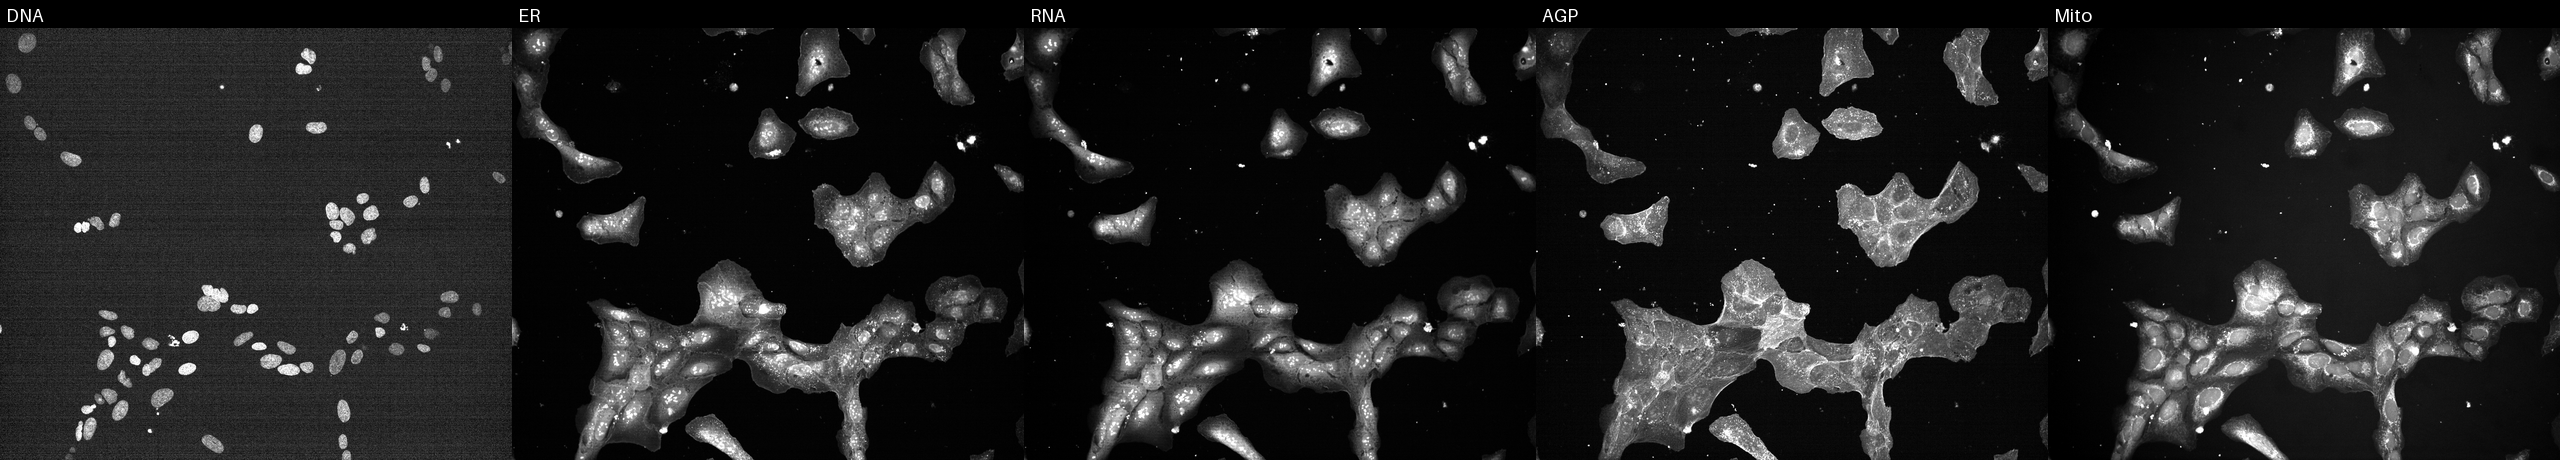
This image strip shows the five Cell Painting channels for a single field of U2OS cells treated with a small-molecule compound. From left to right: DNA, ER, RNA, AGP, and Mito. Source 7, plate CP1-SC1-25, well C22.